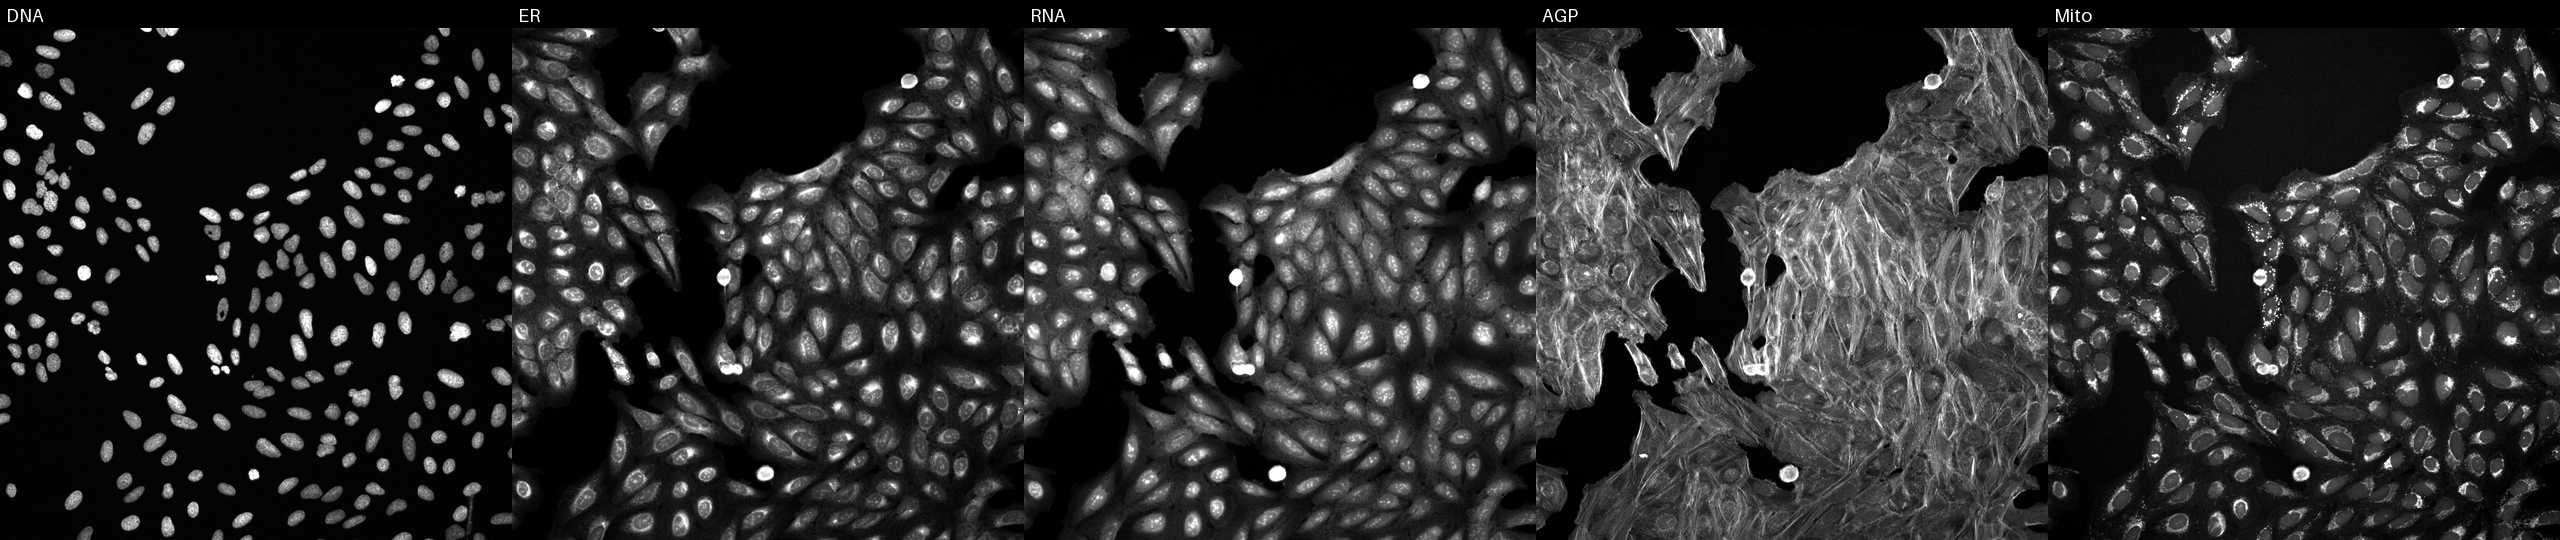
U2OS cells, Cell Painting assay, perturbed with a small-molecule compound (InChIKey ANPMTGMTTRUGAI-UHFFFAOYSA-N). Channels (left→right): DNA, ER, RNA, AGP, and Mito. Each panel is percentile-stretched 16-bit fluorescence. Source 6, plate 110000293082, well G10.